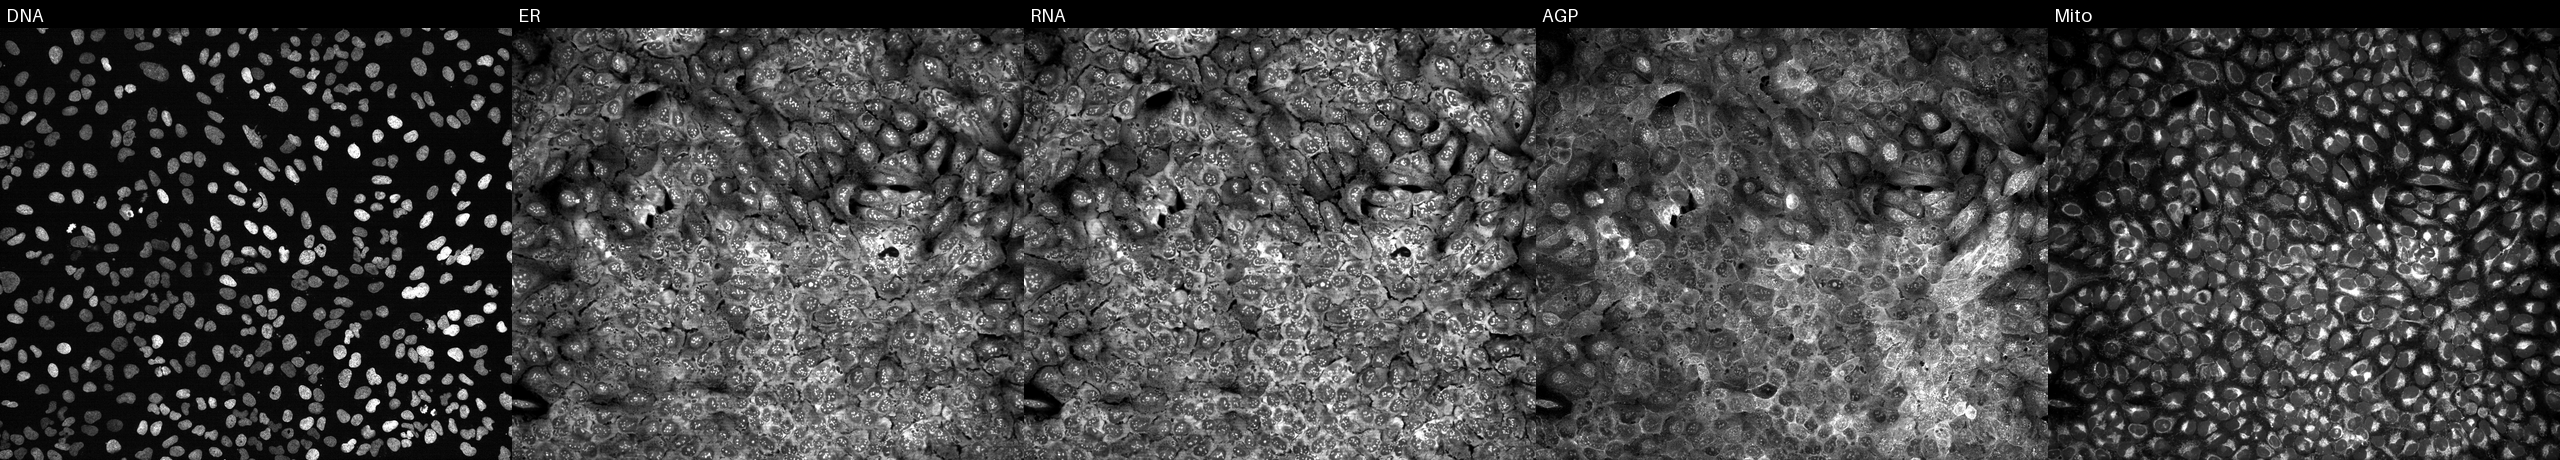
U2OS cells, Cell Painting assay, following CRISPR knockout of SLC2A12. Panels show, left to right, Hoechst 33342, concanavalin A, SYTO 14, phalloidin and WGA, MitoTracker. Each panel is percentile-stretched 16-bit fluorescence. Source 13, plate CP-CC9-R4-04, well E10.